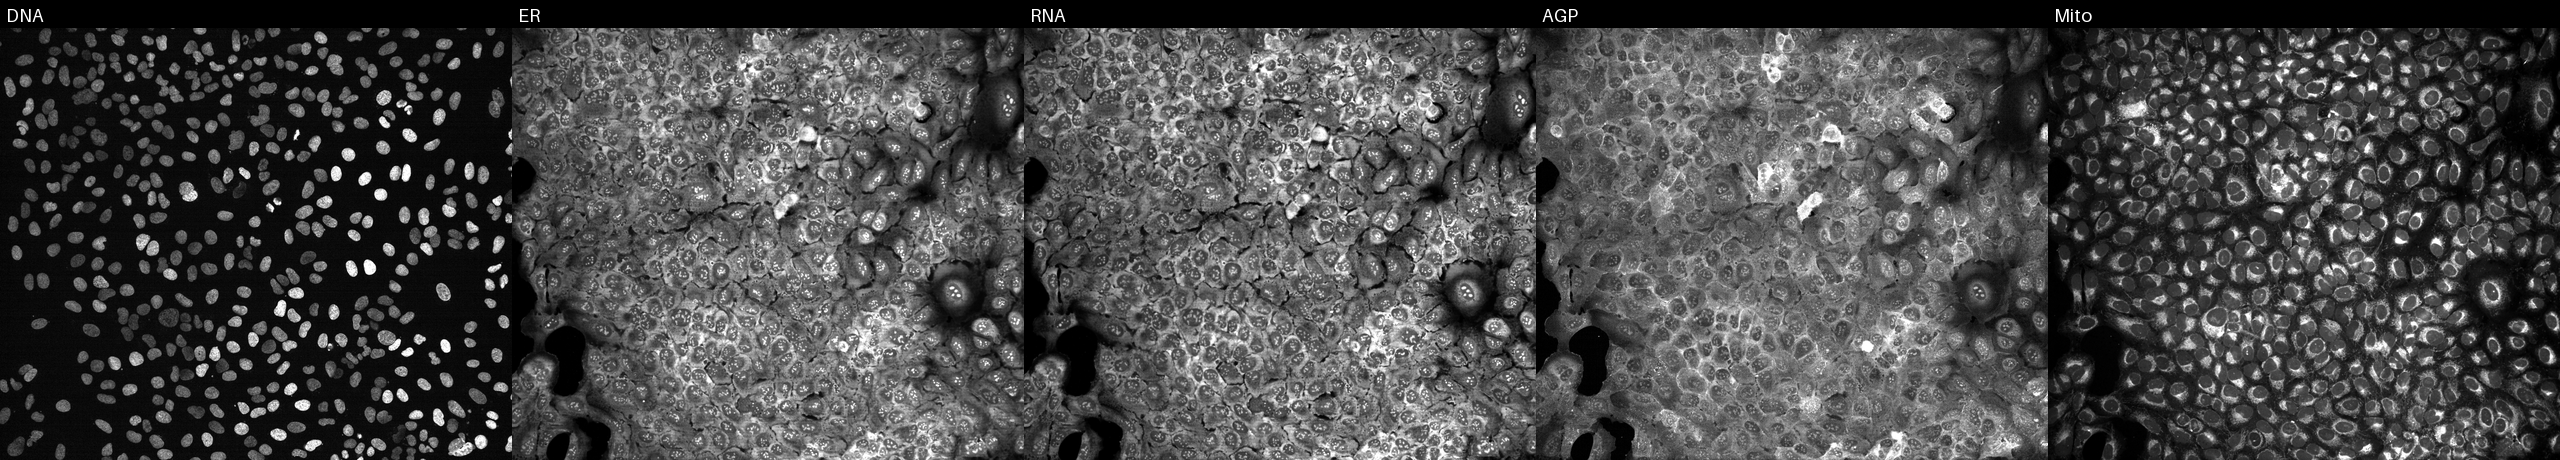
JUMP Cell Painting — CRISPR plate. U2OS cells following CRISPR knockout of PLD5. The five panels, left to right, show DNA, ER, RNA, AGP, and Mito.